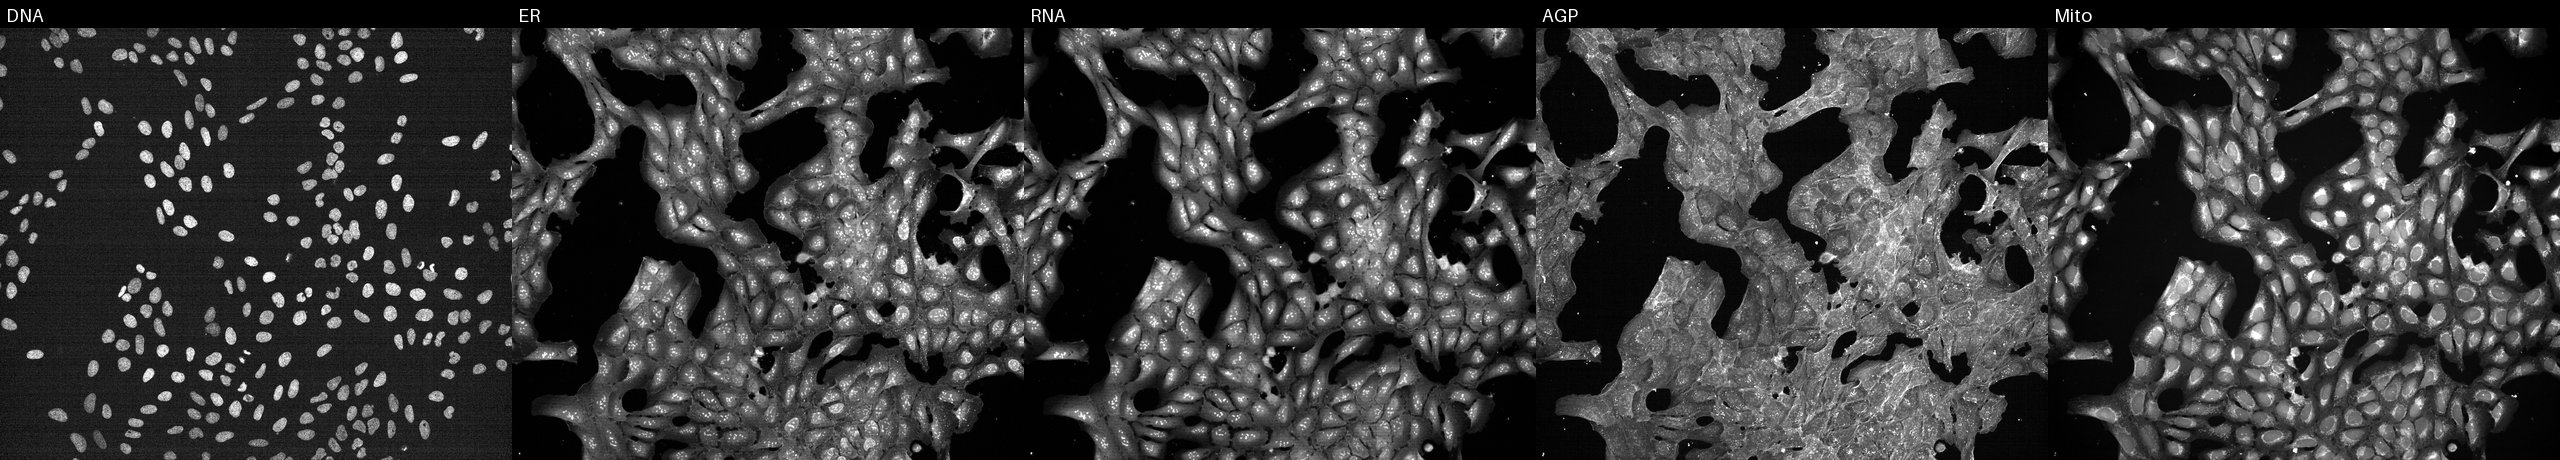
U2OS cells, Cell Painting assay, treated with DMSO vehicle only (negative control) (JUMP id JCP2022_033924). The five panels, left to right, show DNA (nuclei); ER (endoplasmic reticulum); RNA (nucleoli and cytoplasmic RNA); AGP (actin cytoskeleton, Golgi, and plasma membrane); Mito (mitochondria). Each panel is percentile-stretched 16-bit fluorescence.